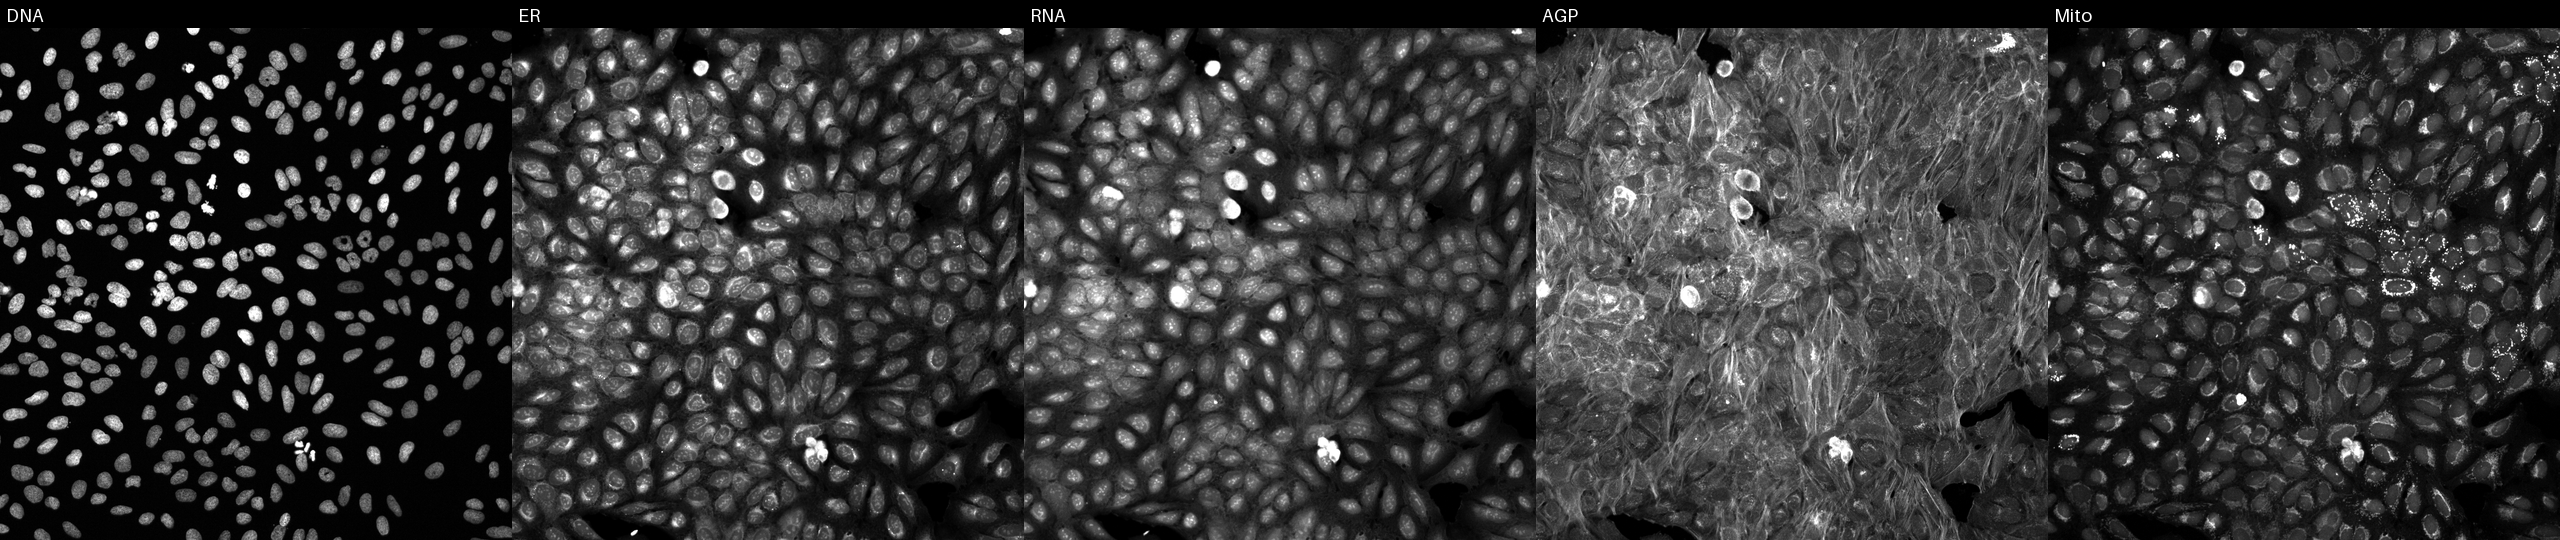
JUMP Cell Painting — TARGET2 plate. U2OS cells treated with a small-molecule compound (InChIKey BNFRJXLZYUTIII-UHFFFAOYSA-N) [SMILES: Cc1cc(C)cc(NC(=O)Cc2ccc(OC(C)(C)C(=O)O)cc2)c1]. From left to right: Hoechst 33342, concanavalin A, SYTO 14, phalloidin and WGA, MitoTracker. Source 6, plate 110000294901, well F03.